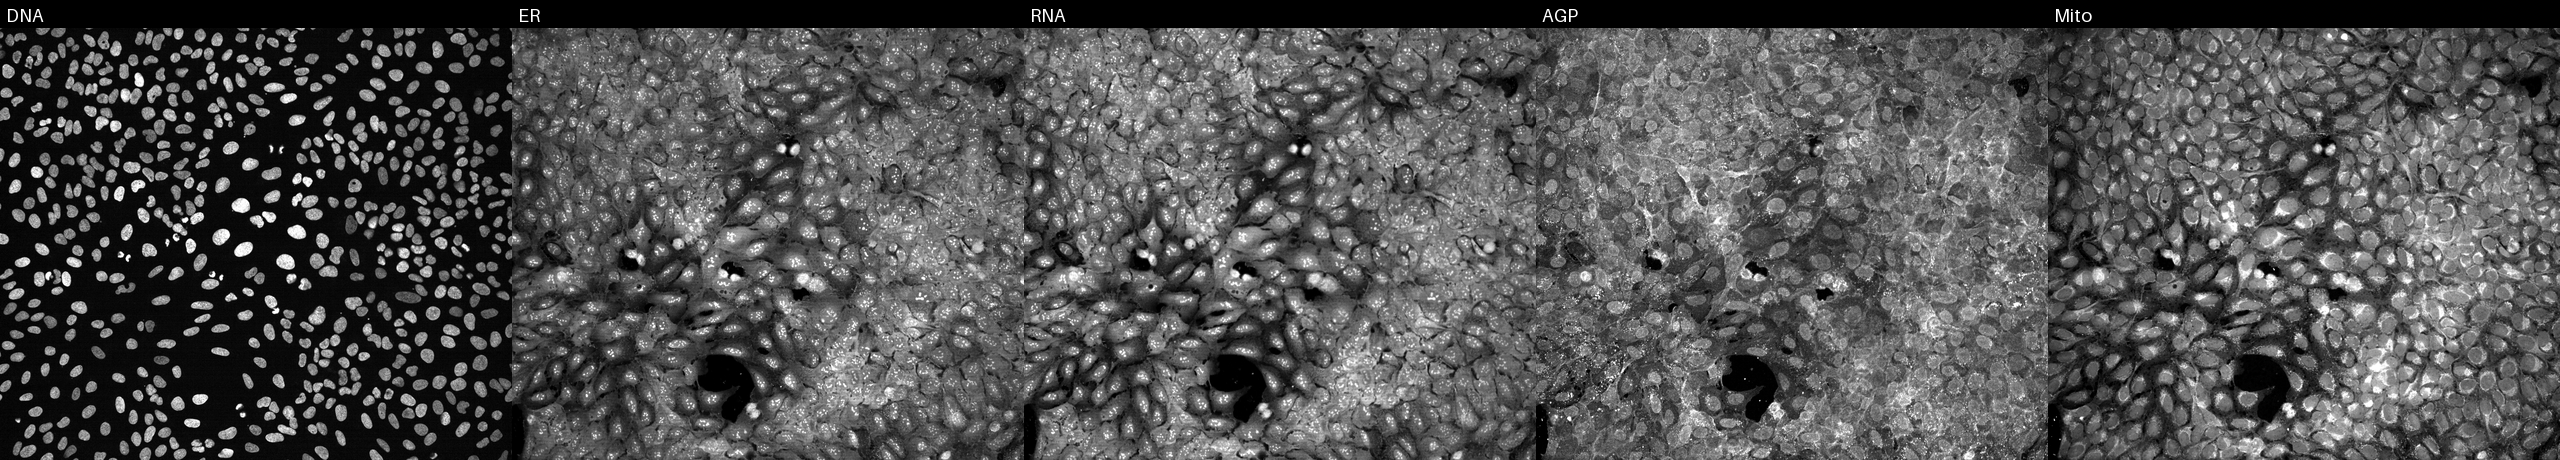
From left to right: Hoechst 33342, concanavalin A, SYTO 14, phalloidin and WGA, MitoTracker. U2OS osteosarcoma cells exposed to the positive-control compound dexamethasone. Cell Painting assay, JUMP-CP dataset.